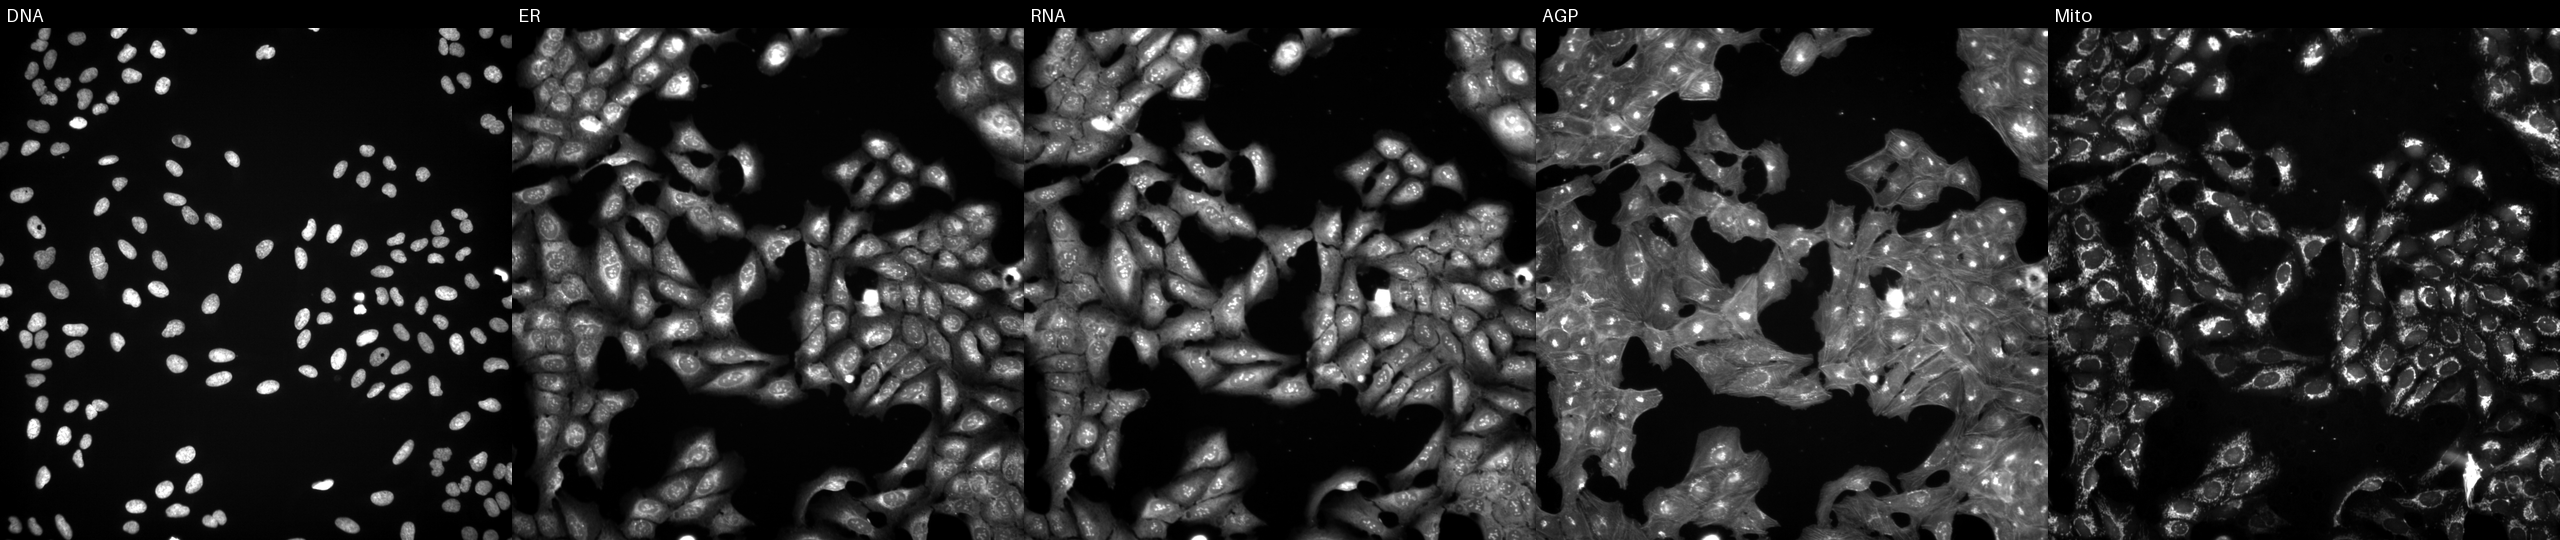
JUMP Cell Painting — COMPOUND plate. U2OS cells untreated (empty-well control). The five panels, left to right, show Hoechst 33342, concanavalin A, SYTO 14, phalloidin and WGA, MitoTracker. Source 3, plate BR5867b3, well K18.